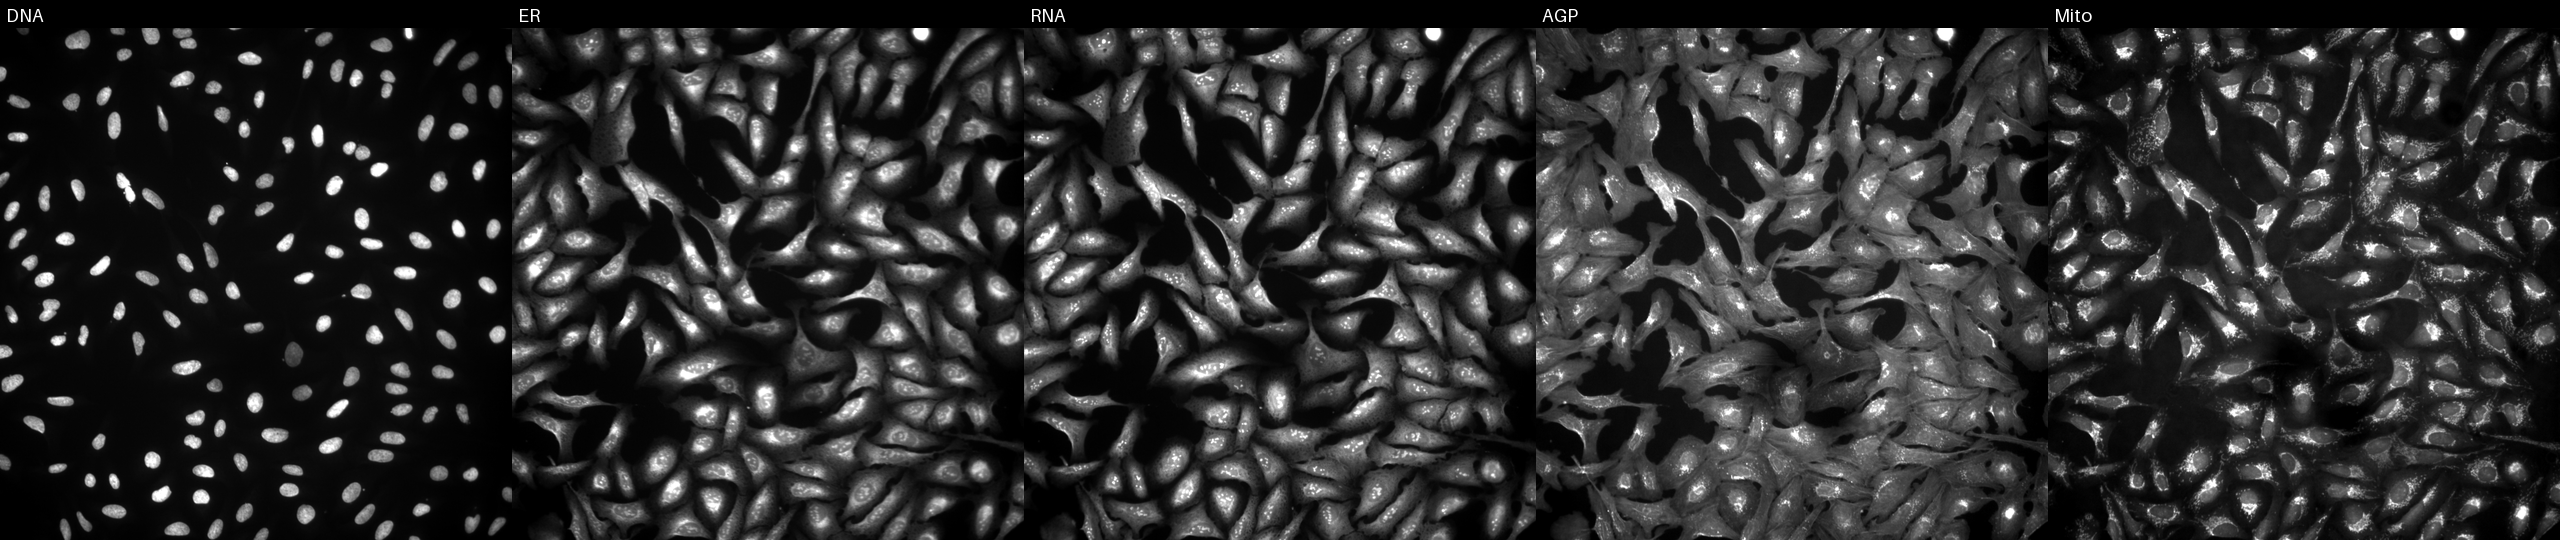
High-content fluorescence microscopy (Cell Painting). Cell line: U2OS. Perturbation: transduced with an ORF construct for TRDN (JUMP id JCP2022_910710). Panels show, left to right, DNA, ER, RNA, AGP, and Mito.